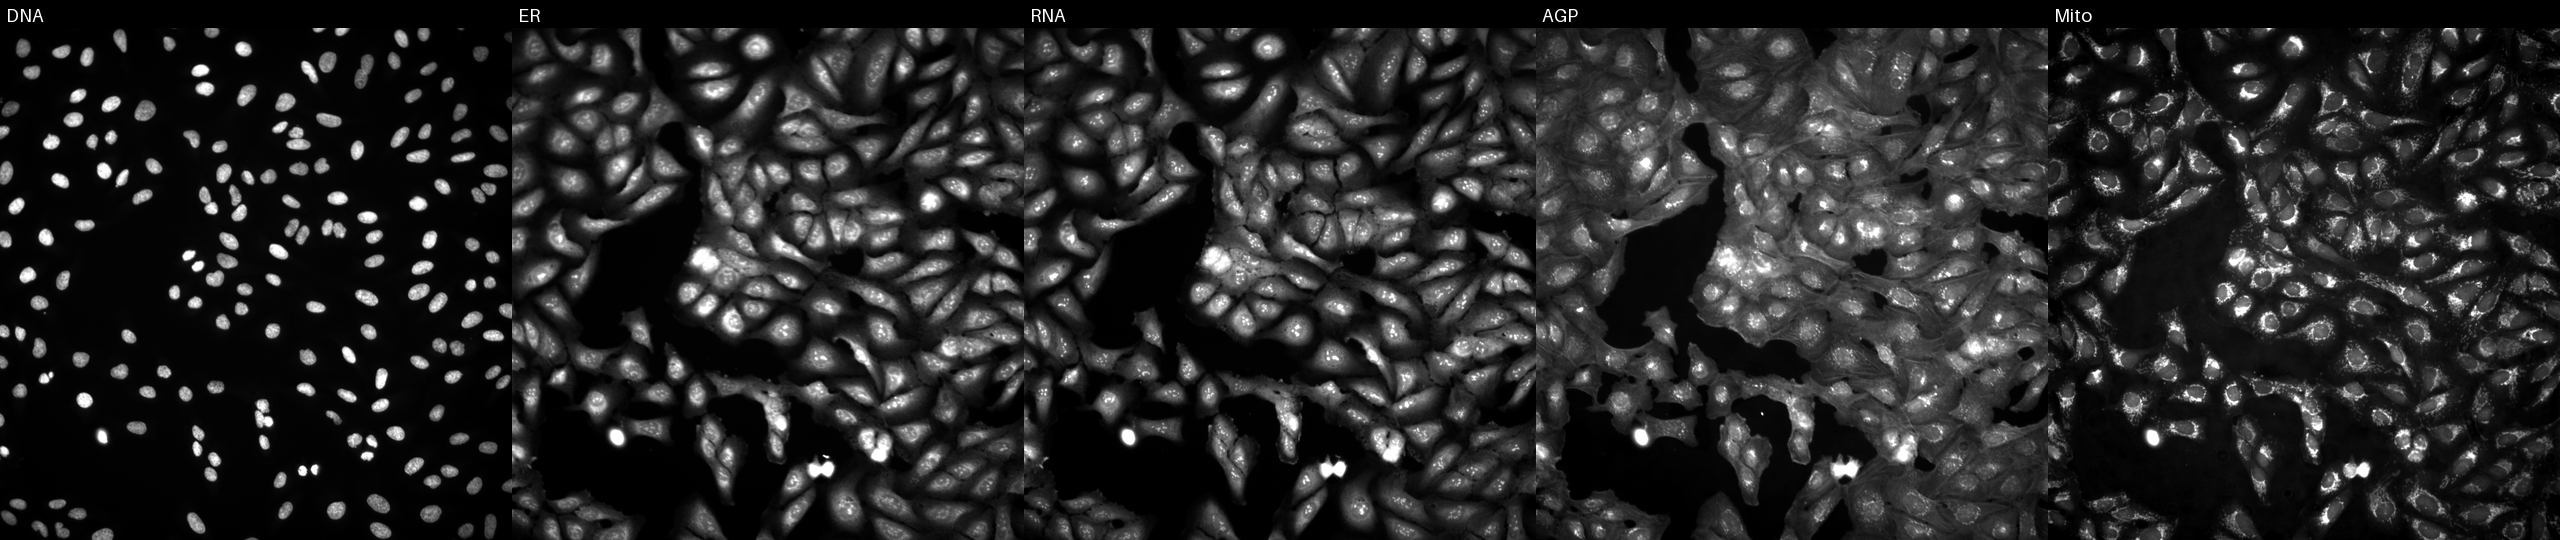
From left to right: Hoechst 33342, concanavalin A, SYTO 14, phalloidin and WGA, MitoTracker. U2OS osteosarcoma cells untreated (empty-well control) (JUMP id JCP2022_999999). Cell Painting assay, JUMP-CP dataset.